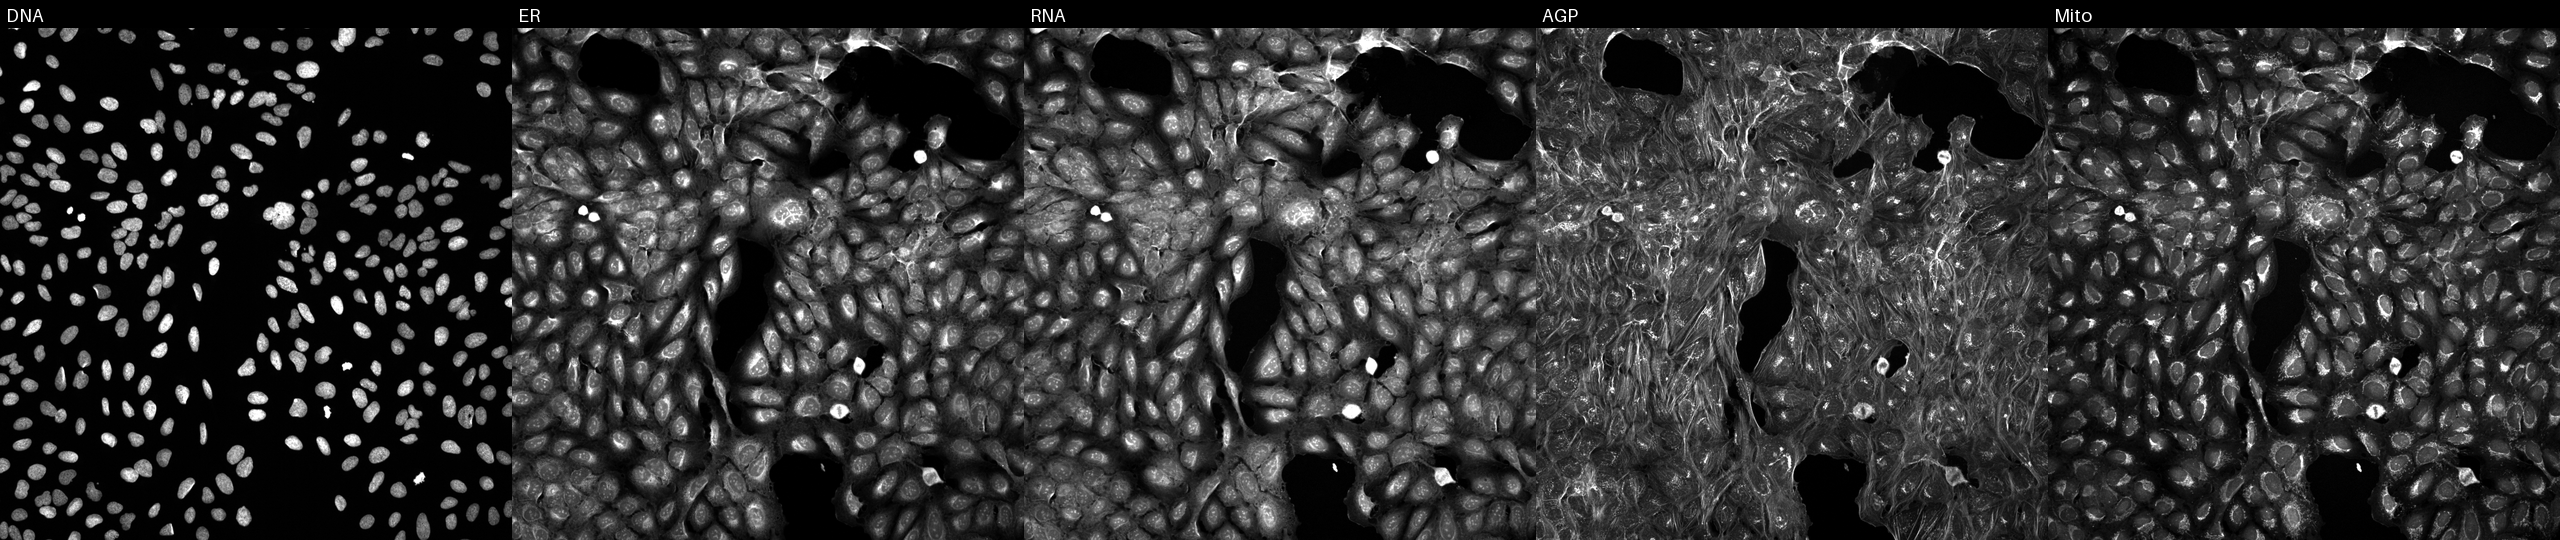
JUMP Cell Painting — TARGET2 plate. U2OS cells perturbed with a small-molecule compound (InChIKey QVZCXCJXTMIDME-UHFFFAOYSA-N) [SMILES: COc1cc(C(=O)OCCCN2CCCN(CCCOC(=O)c3cc(OC)c(OC)c(OC)c3)CC2)cc(OC)c1OC] (JUMP id JCP2022_076233). From left to right: Hoechst 33342, concanavalin A, SYTO 14, phalloidin and WGA, MitoTracker.